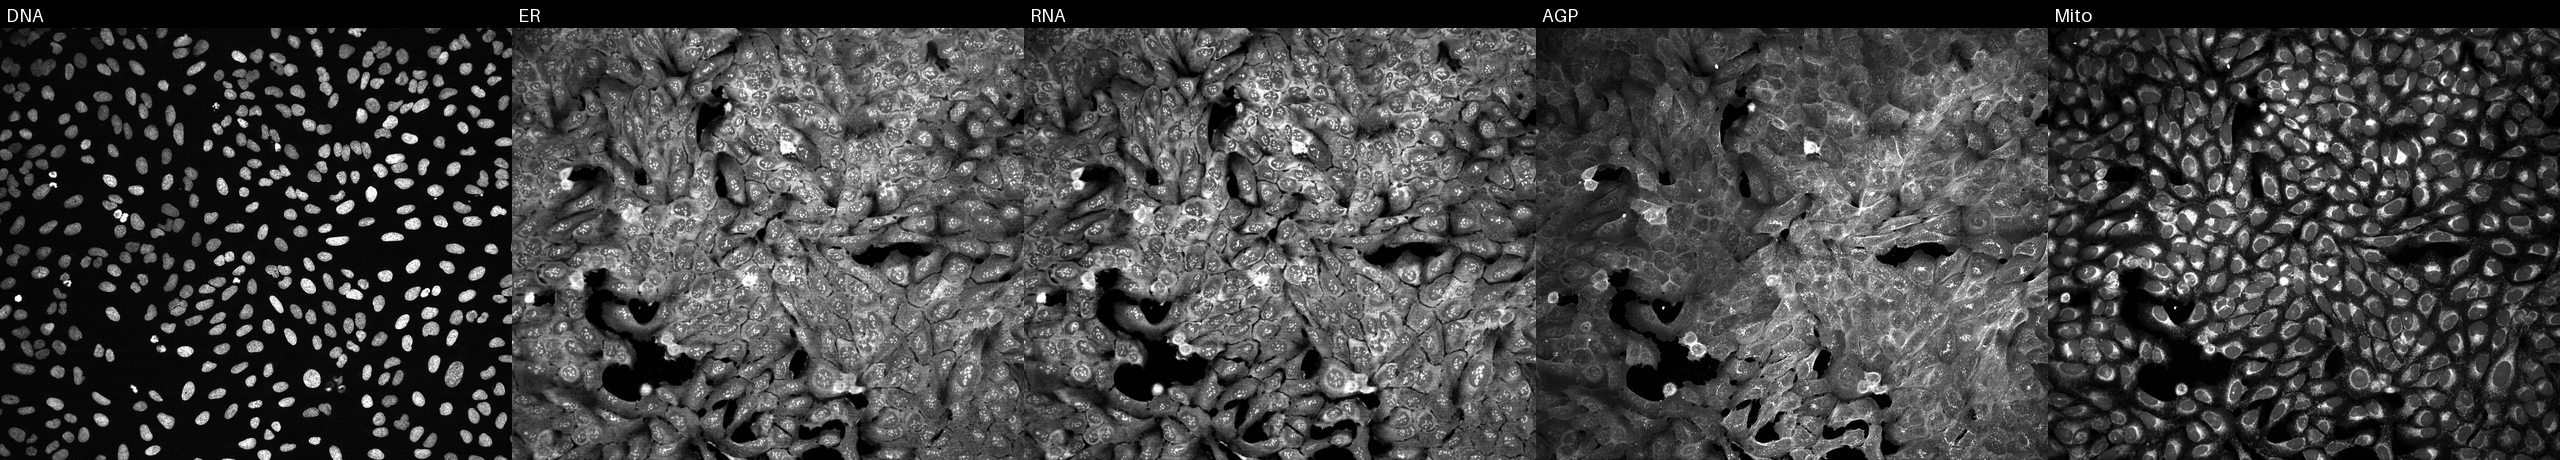
This image strip shows the five Cell Painting channels for a single field of U2OS cells following CRISPR knockout of GMPS. From left to right: DNA, ER, RNA, AGP, and Mito.